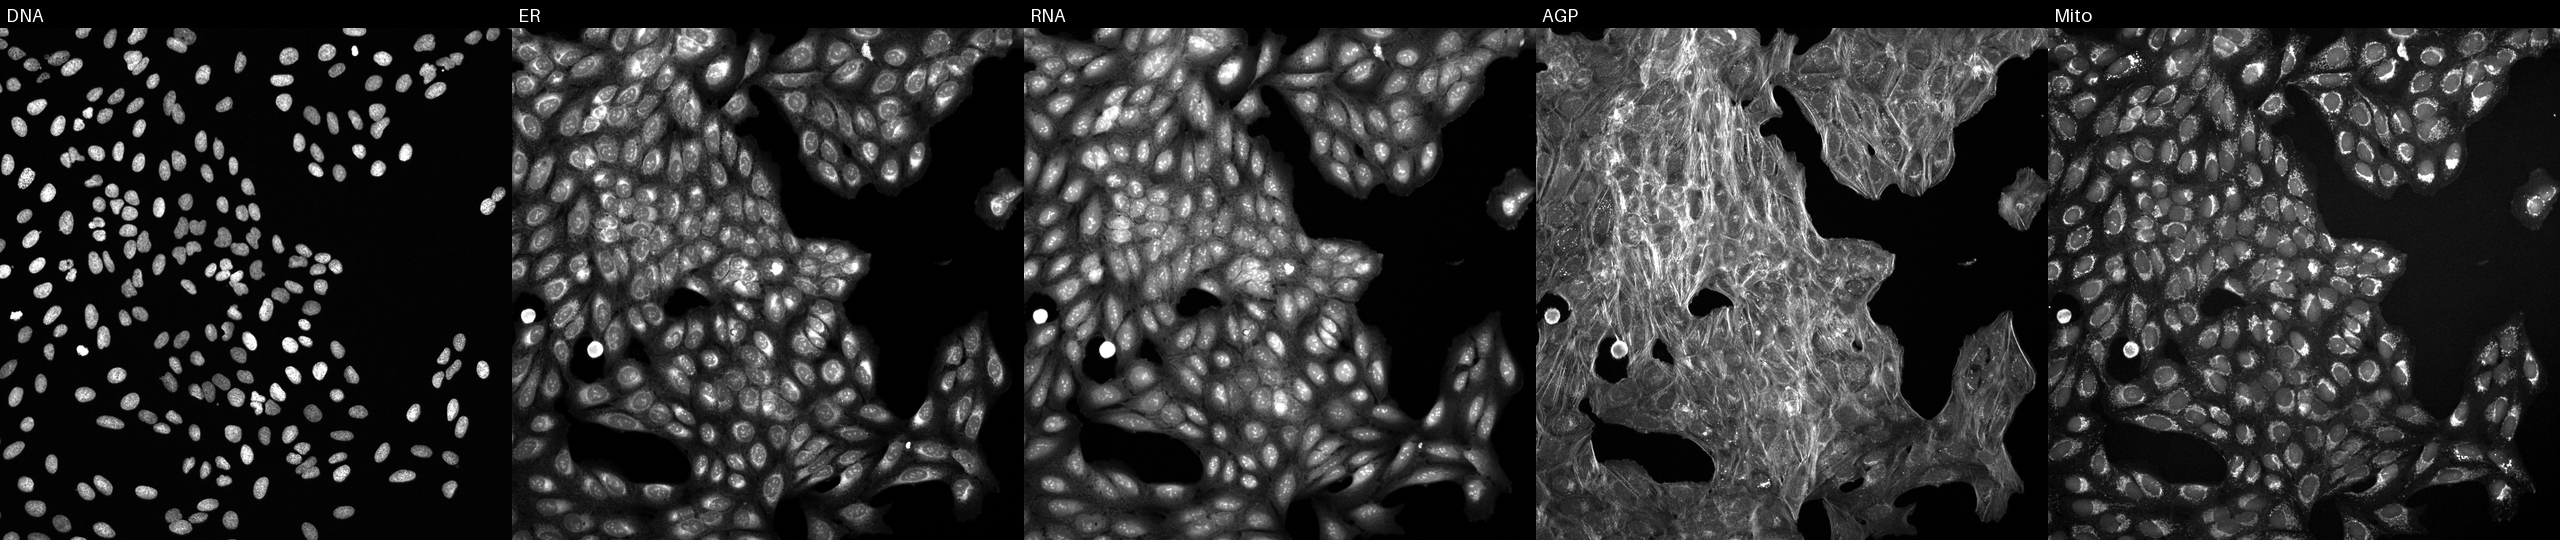
Five-channel Cell Painting image of U2OS cells treated with a small-molecule compound (InChIKey IKENVDNFQMCRTR-UHFFFAOYSA-N) (JUMP id JCP2022_035570). The five panels, left to right, show DNA (nuclei); ER (endoplasmic reticulum); RNA (nucleoli and cytoplasmic RNA); AGP (actin cytoskeleton, Golgi, and plasma membrane); Mito (mitochondria).